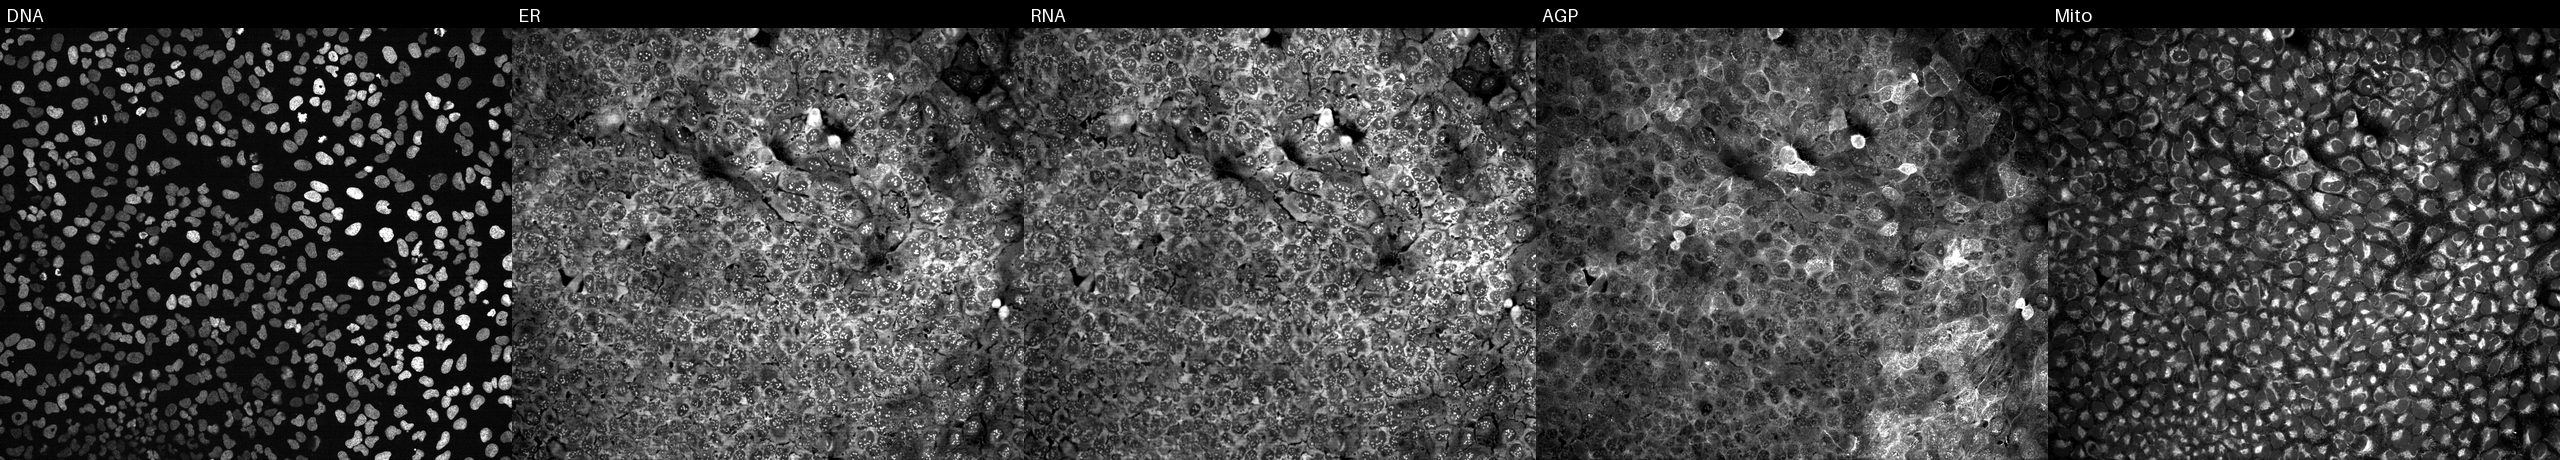
U2OS cells, Cell Painting assay, CRISPR-edited to disrupt TMC6. From left to right: DNA, ER, RNA, AGP, and Mito. Each panel is percentile-stretched 16-bit fluorescence. Source 13, plate CP-CC9-R4-04, well H03.